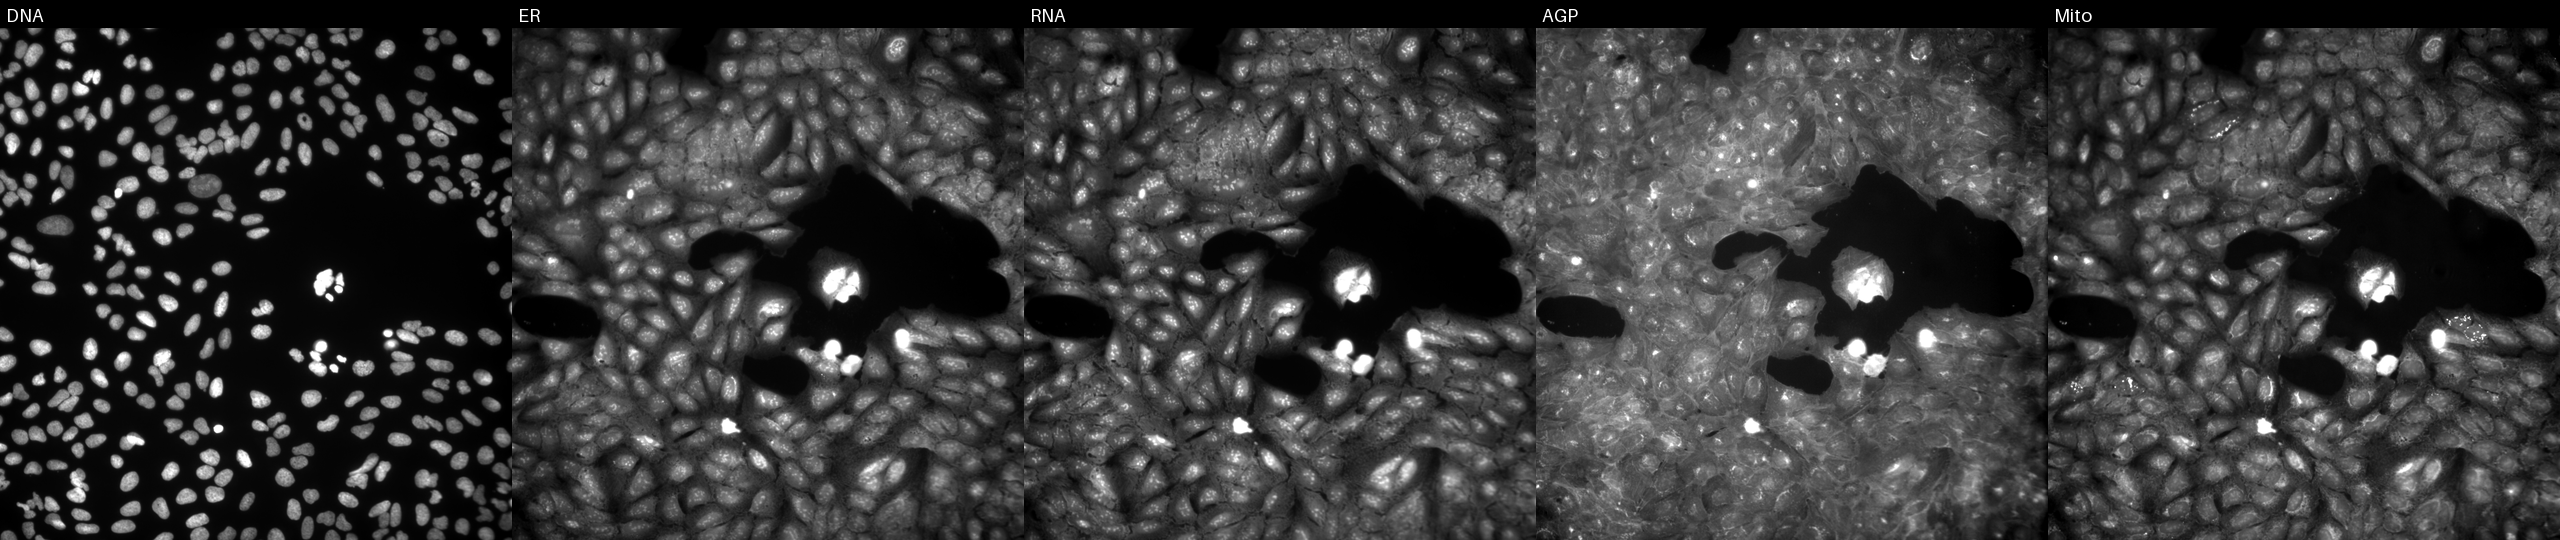
This image strip shows the five Cell Painting channels for a single field of U2OS cells treated with a small-molecule compound (InChIKey VWAAQFHFTMNBBL-UHFFFAOYSA-N). The five panels, left to right, show Hoechst 33342, concanavalin A, SYTO 14, phalloidin and WGA, MitoTracker. Source 9, plate GR00003381, well R40.